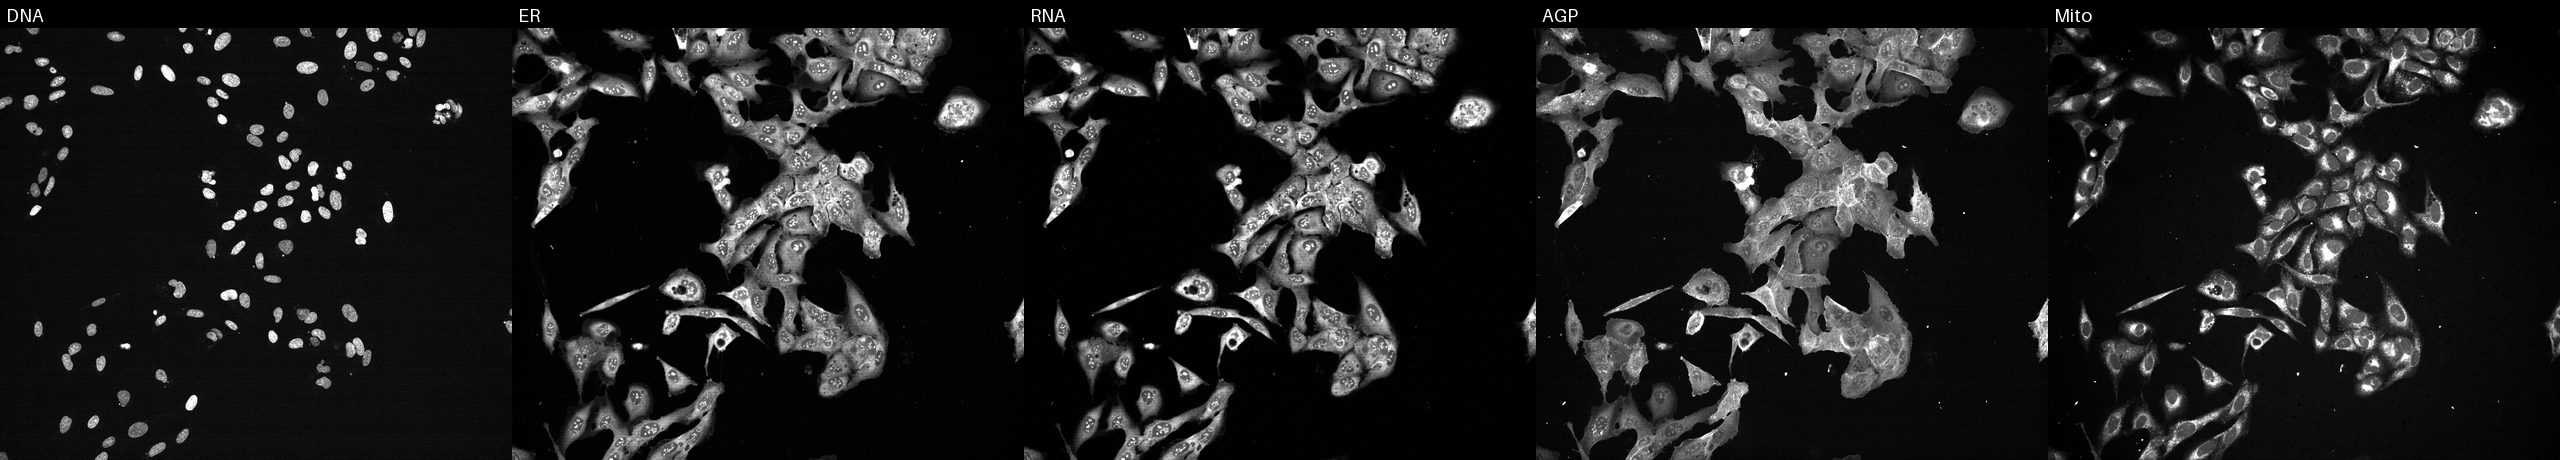
JUMP Cell Painting — CRISPR plate. U2OS cells following CRISPR knockout of PSMC6 (JUMP id JCP2022_805630). Channels (left→right): Hoechst 33342, concanavalin A, SYTO 14, phalloidin and WGA, MitoTracker. Source 13, plate CP-CC9-R2-02, well G10.